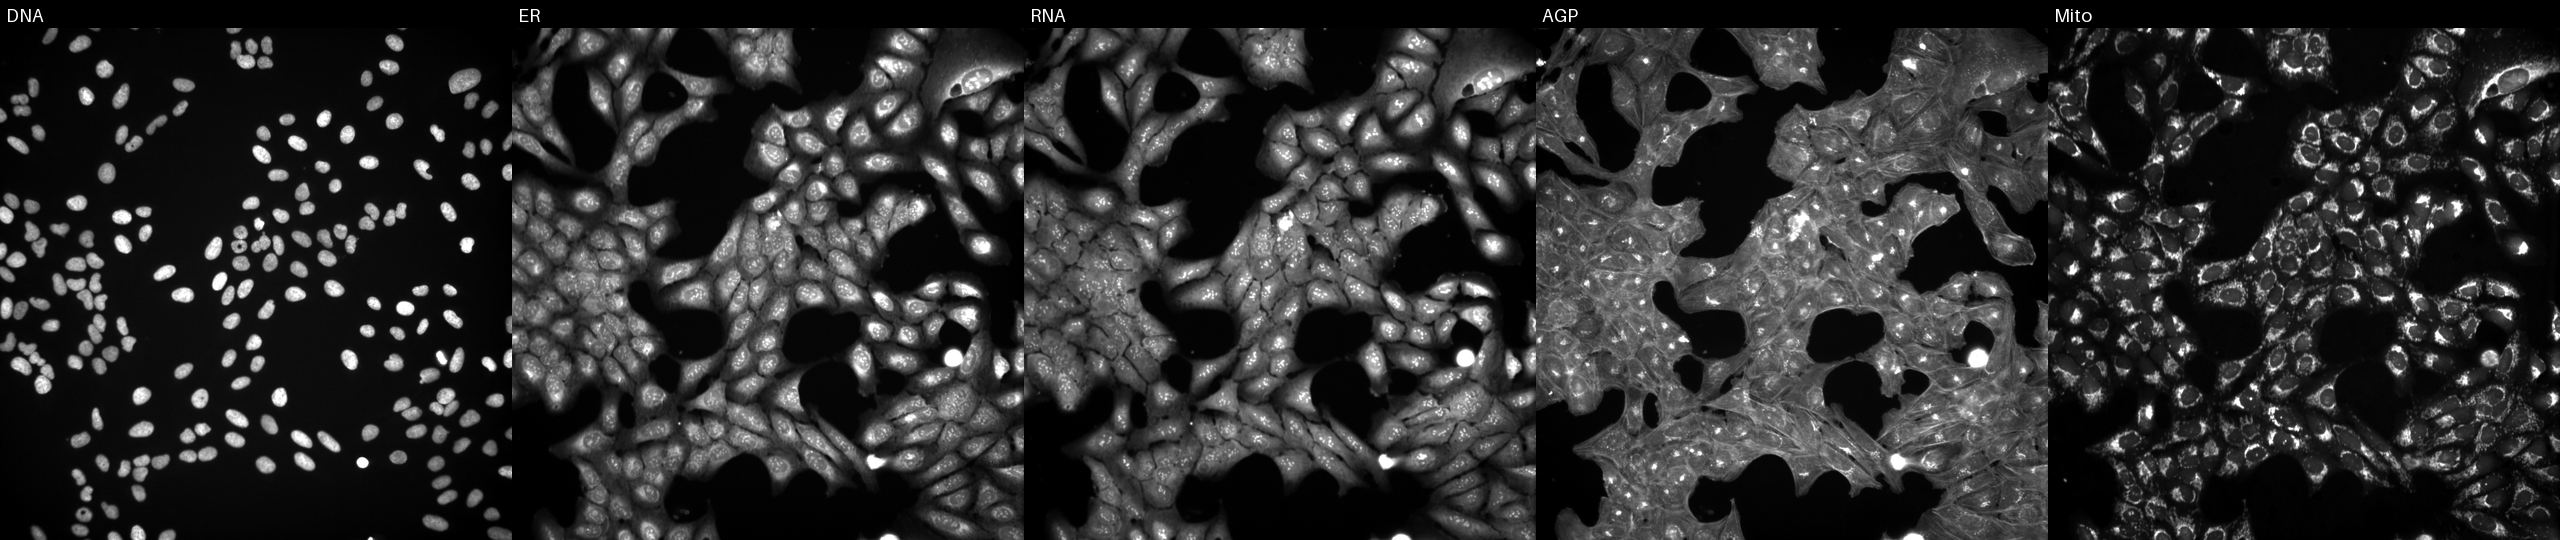
JUMP Cell Painting — TARGET2 plate. U2OS cells exposed to a small-molecule compound (InChIKey QVZCXCJXTMIDME-UHFFFAOYSA-N) [SMILES: COc1cc(C(=O)OCCCN2CCCN(CCCOC(=O)c3cc(OC)c(OC)c(OC)c3)CC2)cc(OC)c1OC] (JUMP id JCP2022_076233). The five panels, left to right, show Hoechst 33342, concanavalin A, SYTO 14, phalloidin and WGA, MitoTracker. Source 3, plate JCPQC051, well L14.